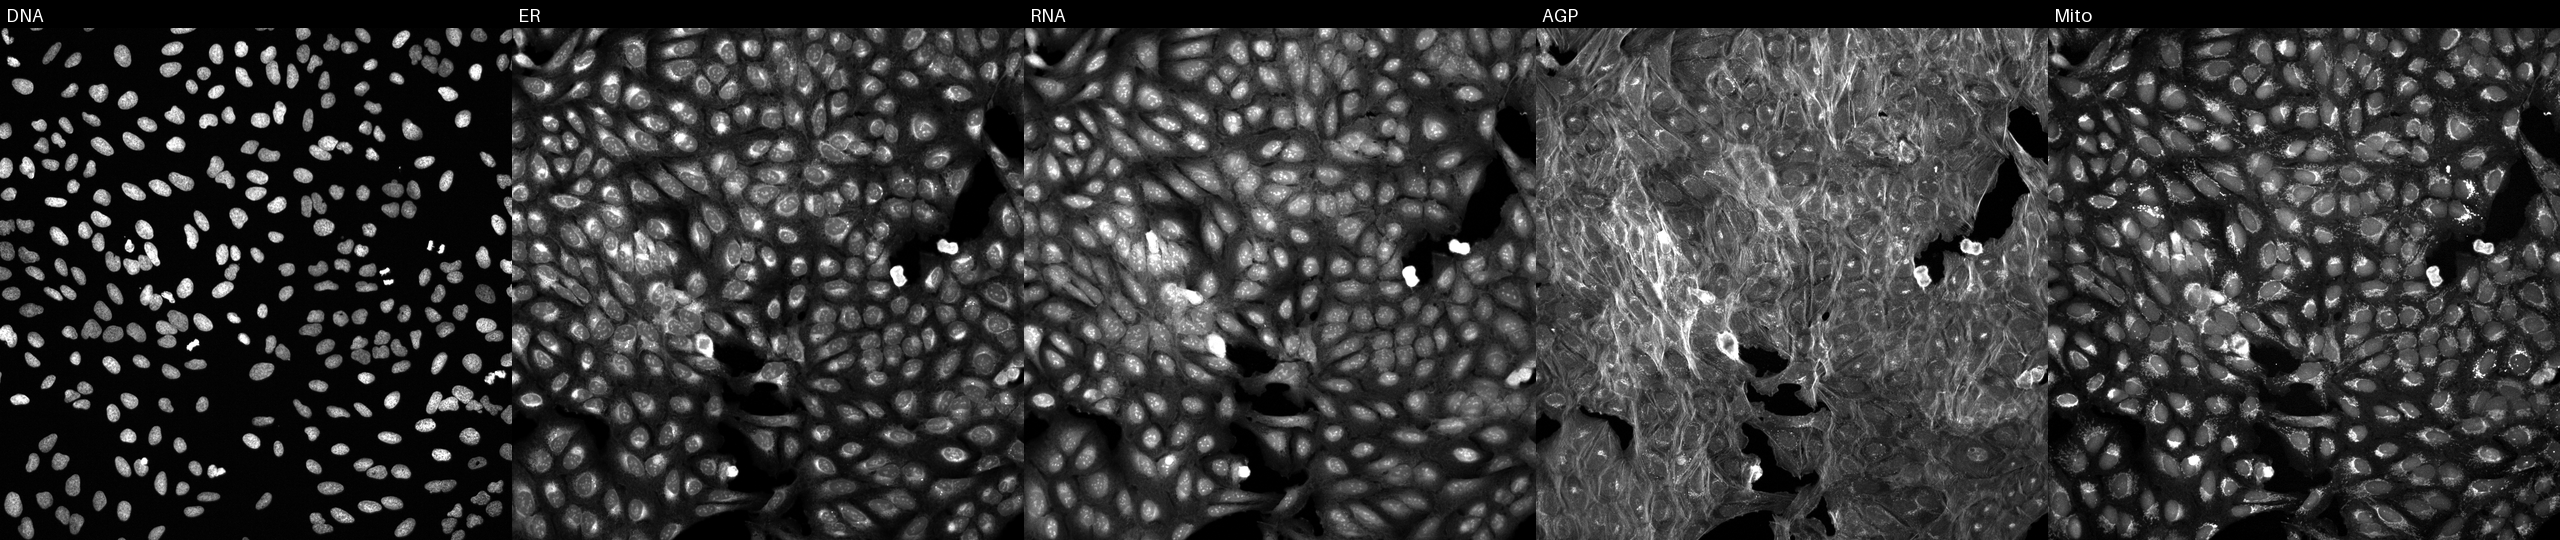
High-content fluorescence microscopy (Cell Painting). Cell line: U2OS. Perturbation: treated with a small-molecule compound (InChIKey RONQPWQYDRPRGG-UHFFFAOYSA-N) (JUMP id JCP2022_079715). From left to right: DNA (nuclei); ER (endoplasmic reticulum); RNA (nucleoli and cytoplasmic RNA); AGP (actin cytoskeleton, Golgi, and plasma membrane); Mito (mitochondria).